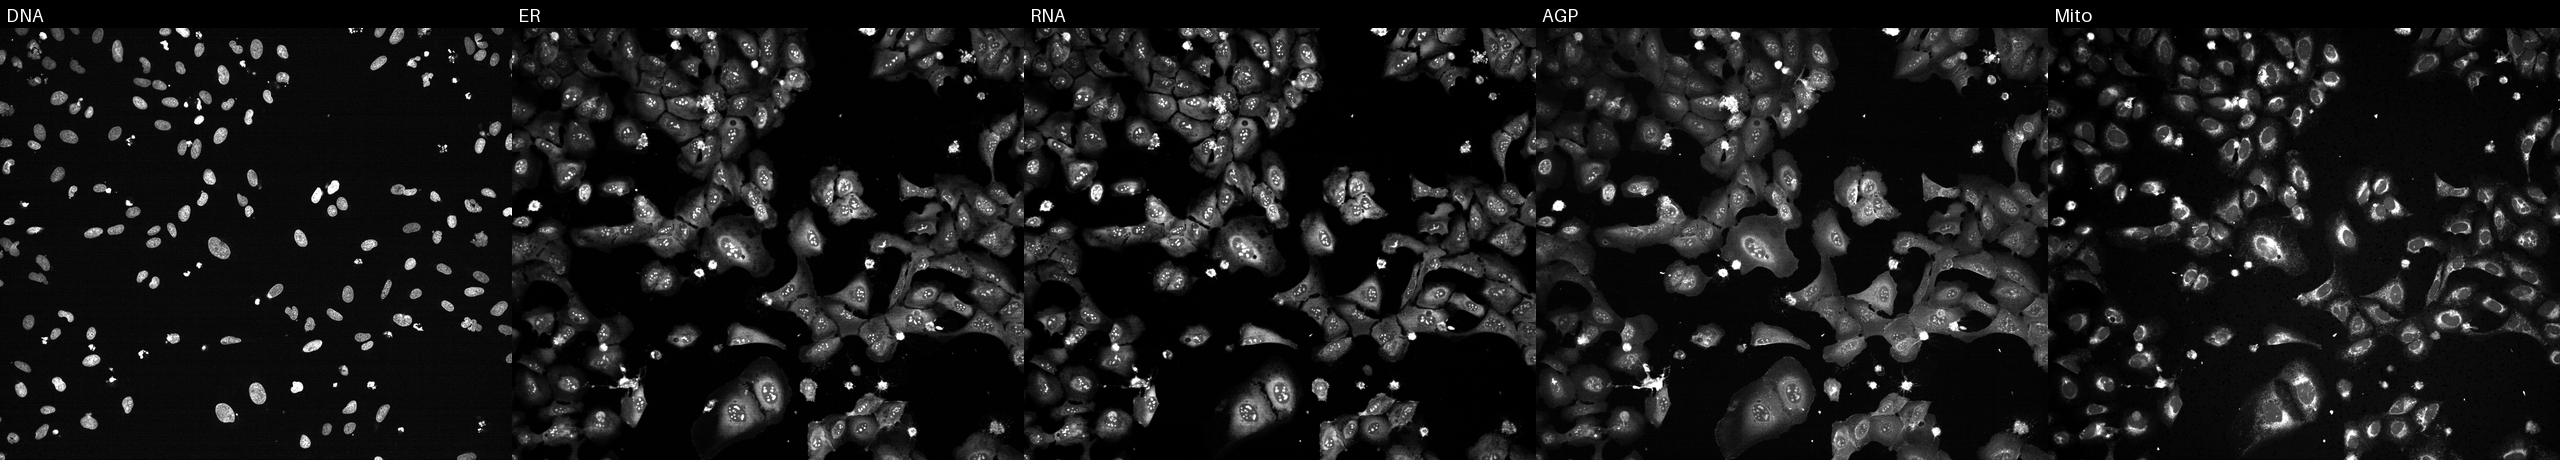
High-content fluorescence microscopy (Cell Painting). Cell line: U2OS. Perturbation: exposed to the positive-control compound TC-S-7004. The five panels, left to right, show Hoechst 33342, concanavalin A, SYTO 14, phalloidin and WGA, MitoTracker. Source 13, plate CP-CC9-R4-04, well L24.